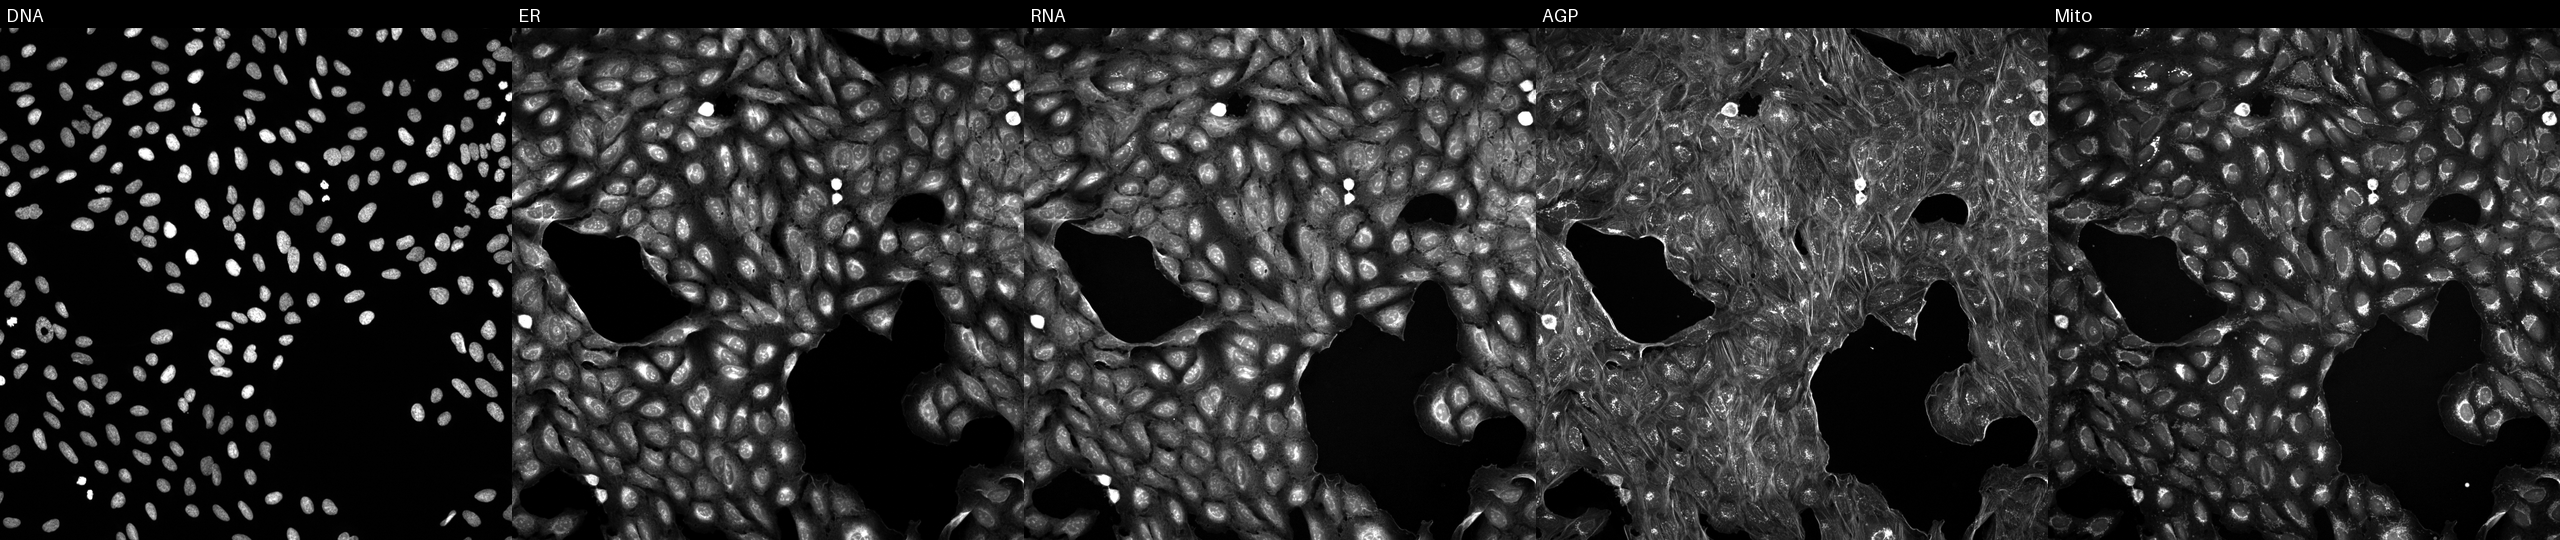
Five-channel Cell Painting image of U2OS cells treated with a small-molecule compound (InChIKey QFWCYNPOPKQOKV-UHFFFAOYSA-N). From left to right: Hoechst 33342, concanavalin A, SYTO 14, phalloidin and WGA, MitoTracker.